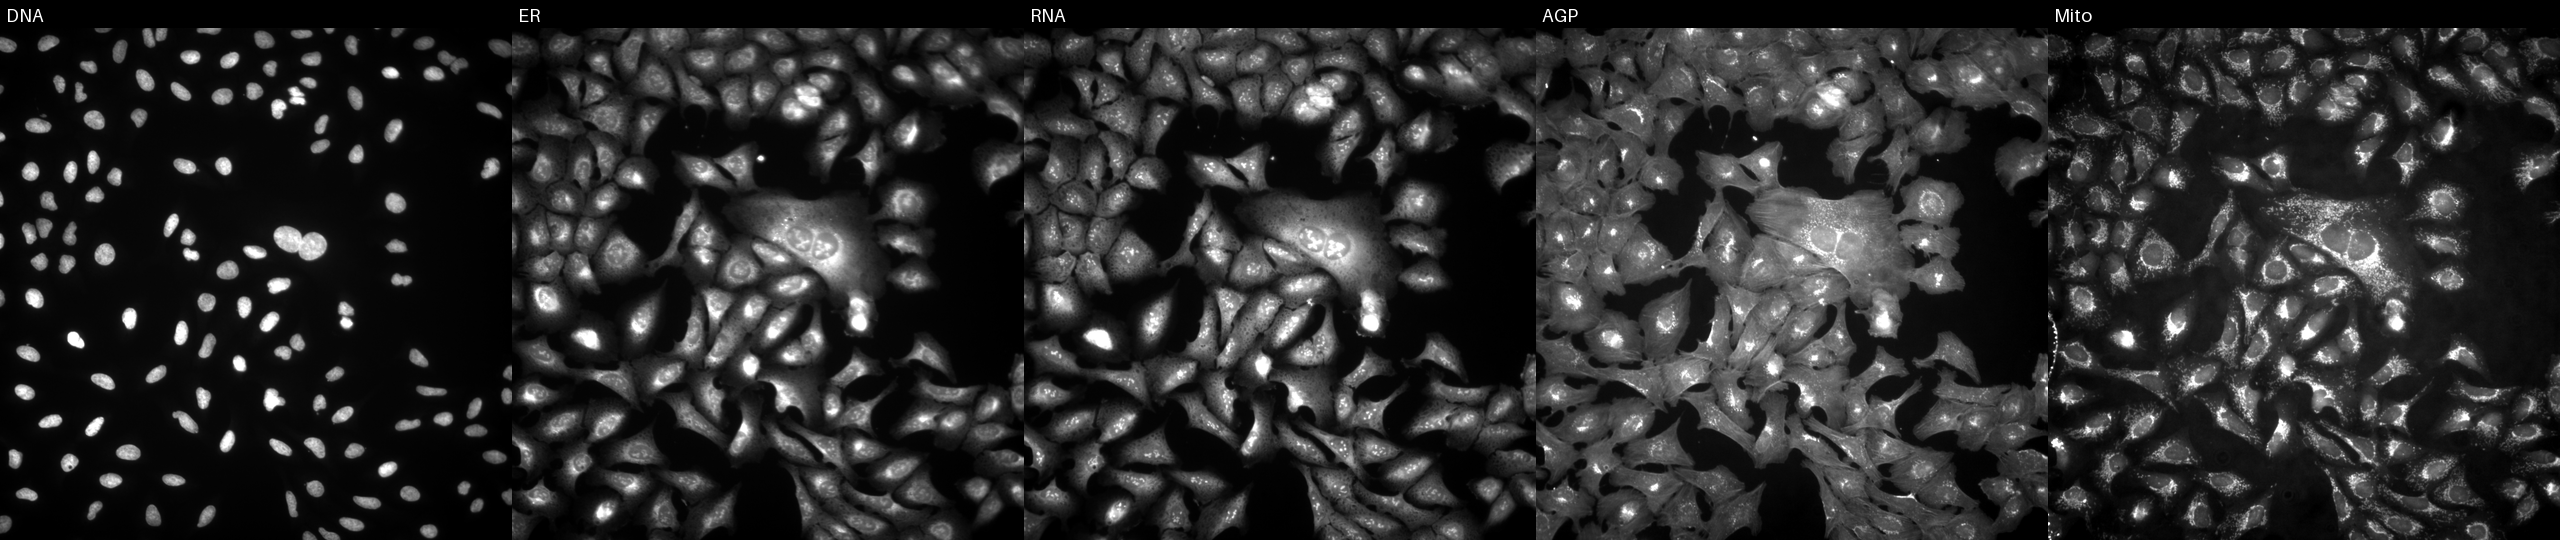
This image strip shows the five Cell Painting channels for a single field of U2OS cells transduced with an ORF construct for TIMM8B (JUMP id JCP2022_911027). Panels show, left to right, DNA (nuclei); ER (endoplasmic reticulum); RNA (nucleoli and cytoplasmic RNA); AGP (actin cytoskeleton, Golgi, and plasma membrane); Mito (mitochondria).